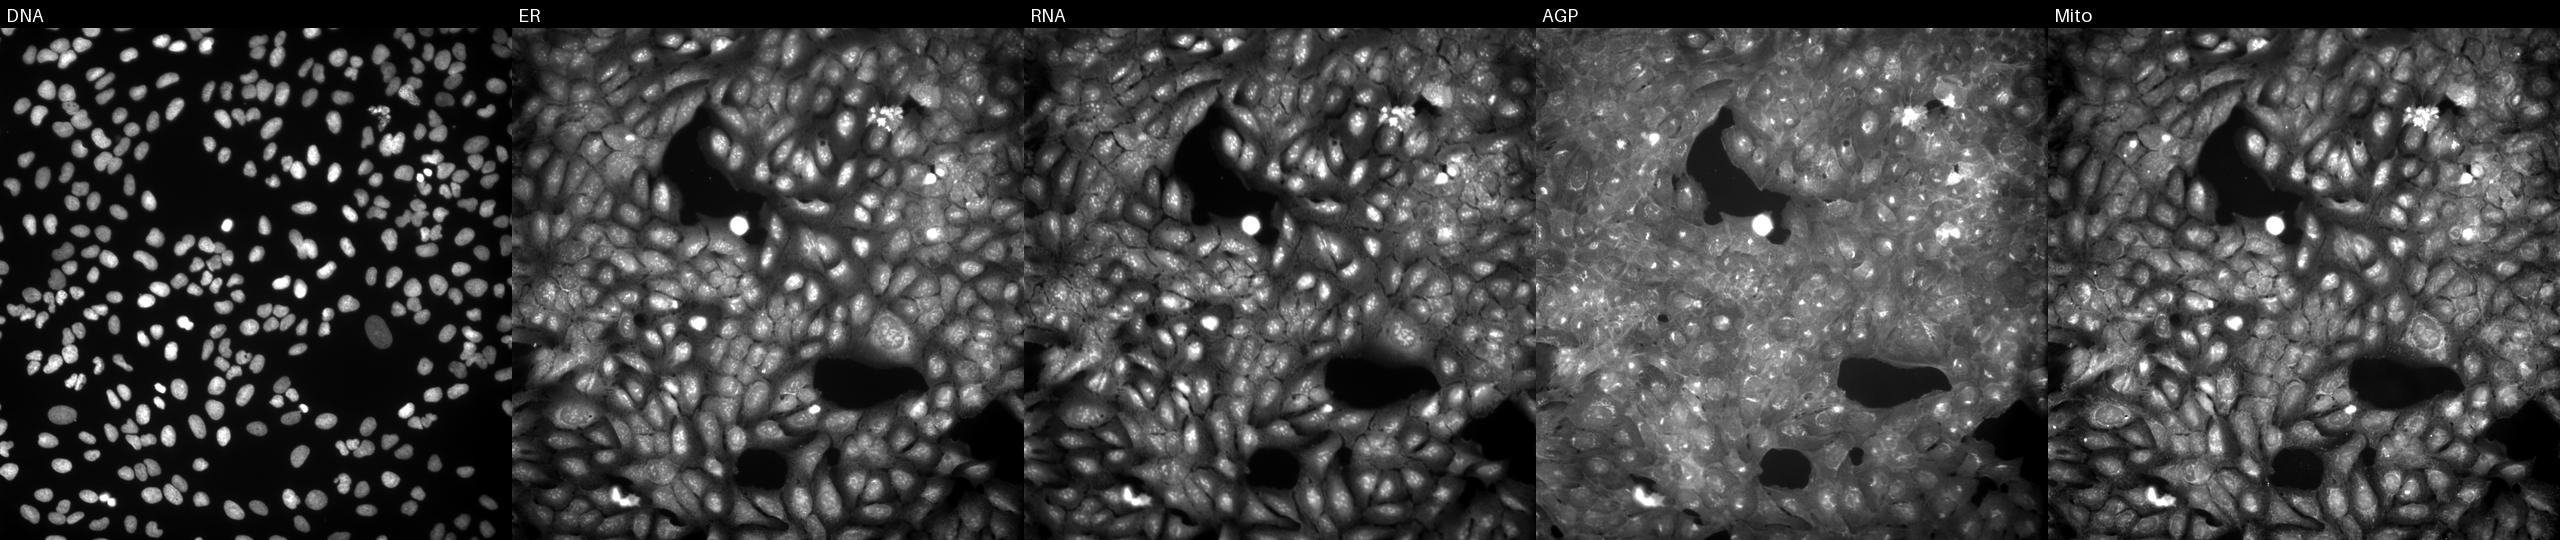
Five-channel Cell Painting image of U2OS cells exposed to the positive-control compound TC-S-7004 (JUMP id JCP2022_012818). The five panels, left to right, show DNA, ER, RNA, AGP, and Mito.